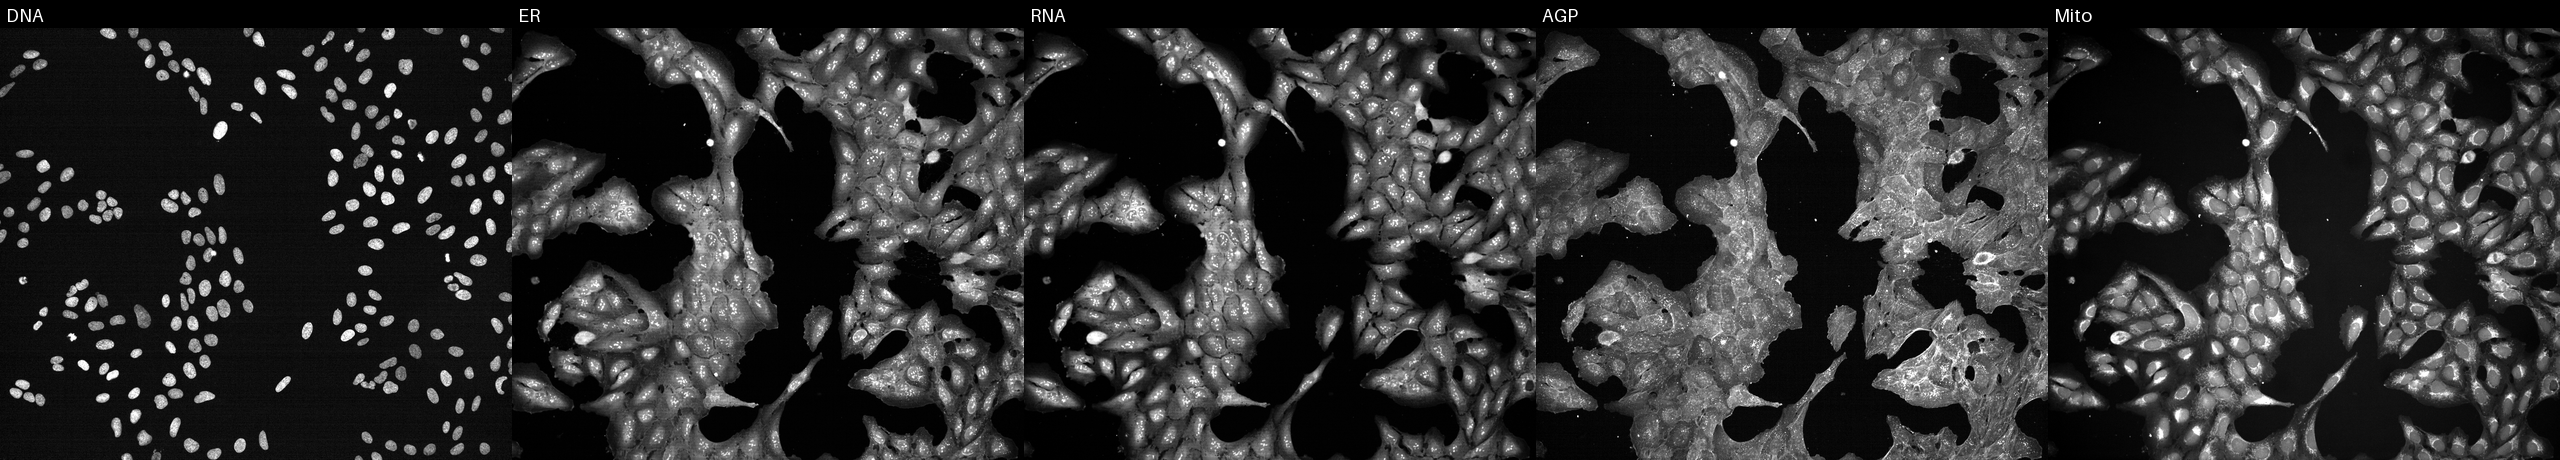
U2OS cells, Cell Painting assay, exposed to a small-molecule compound (InChIKey VUIRVWPJNKZOSS-UHFFFAOYSA-N) (JUMP id JCP2022_096342). The five panels, left to right, show DNA, ER, RNA, AGP, and Mito. Each panel is percentile-stretched 16-bit fluorescence. Source 7, plate CP2-SC1-25, well D15.